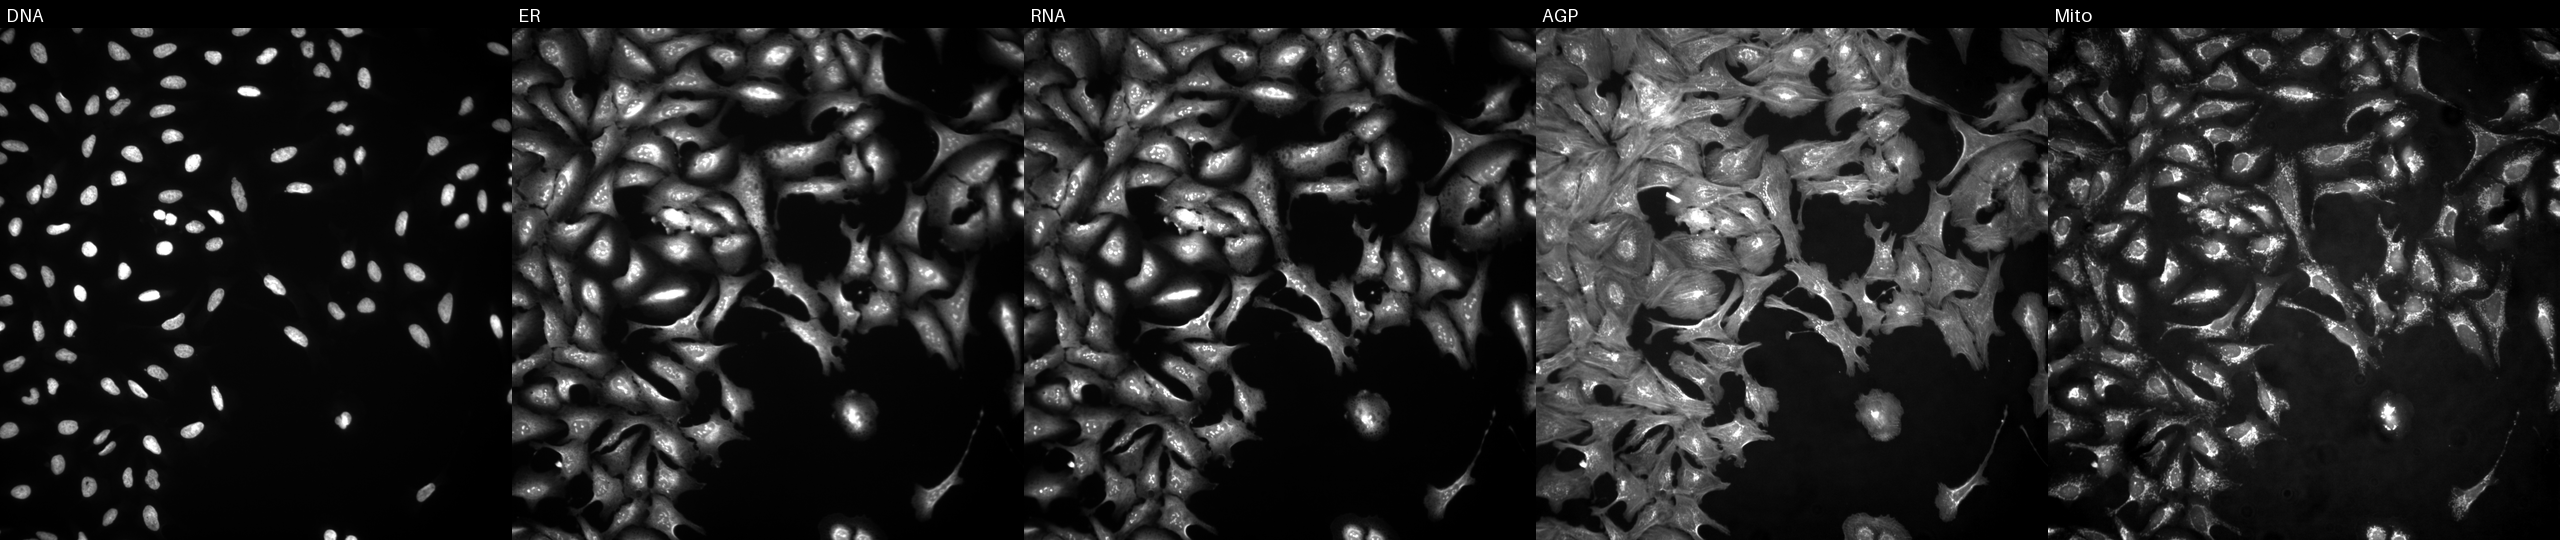
JUMP Cell Painting — ORF plate. U2OS cells transduced with an ORF construct for CDIPTOSP. From left to right: Hoechst 33342, concanavalin A, SYTO 14, phalloidin and WGA, MitoTracker.